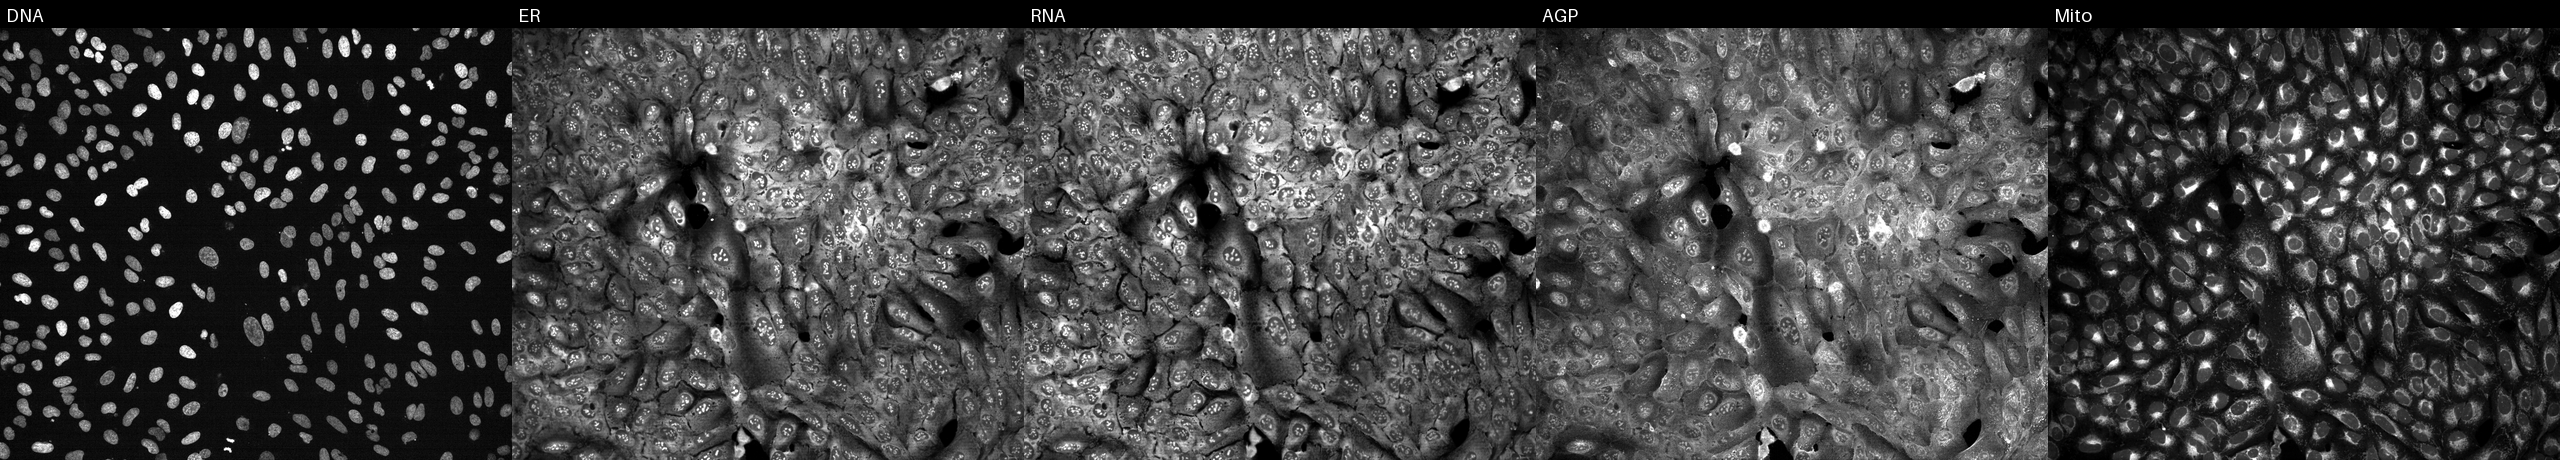
High-content fluorescence microscopy (Cell Painting). Cell line: U2OS. Perturbation: following CRISPR knockout of POLE2. Channels (left→right): DNA (nuclei); ER (endoplasmic reticulum); RNA (nucleoli and cytoplasmic RNA); AGP (actin cytoskeleton, Golgi, and plasma membrane); Mito (mitochondria).